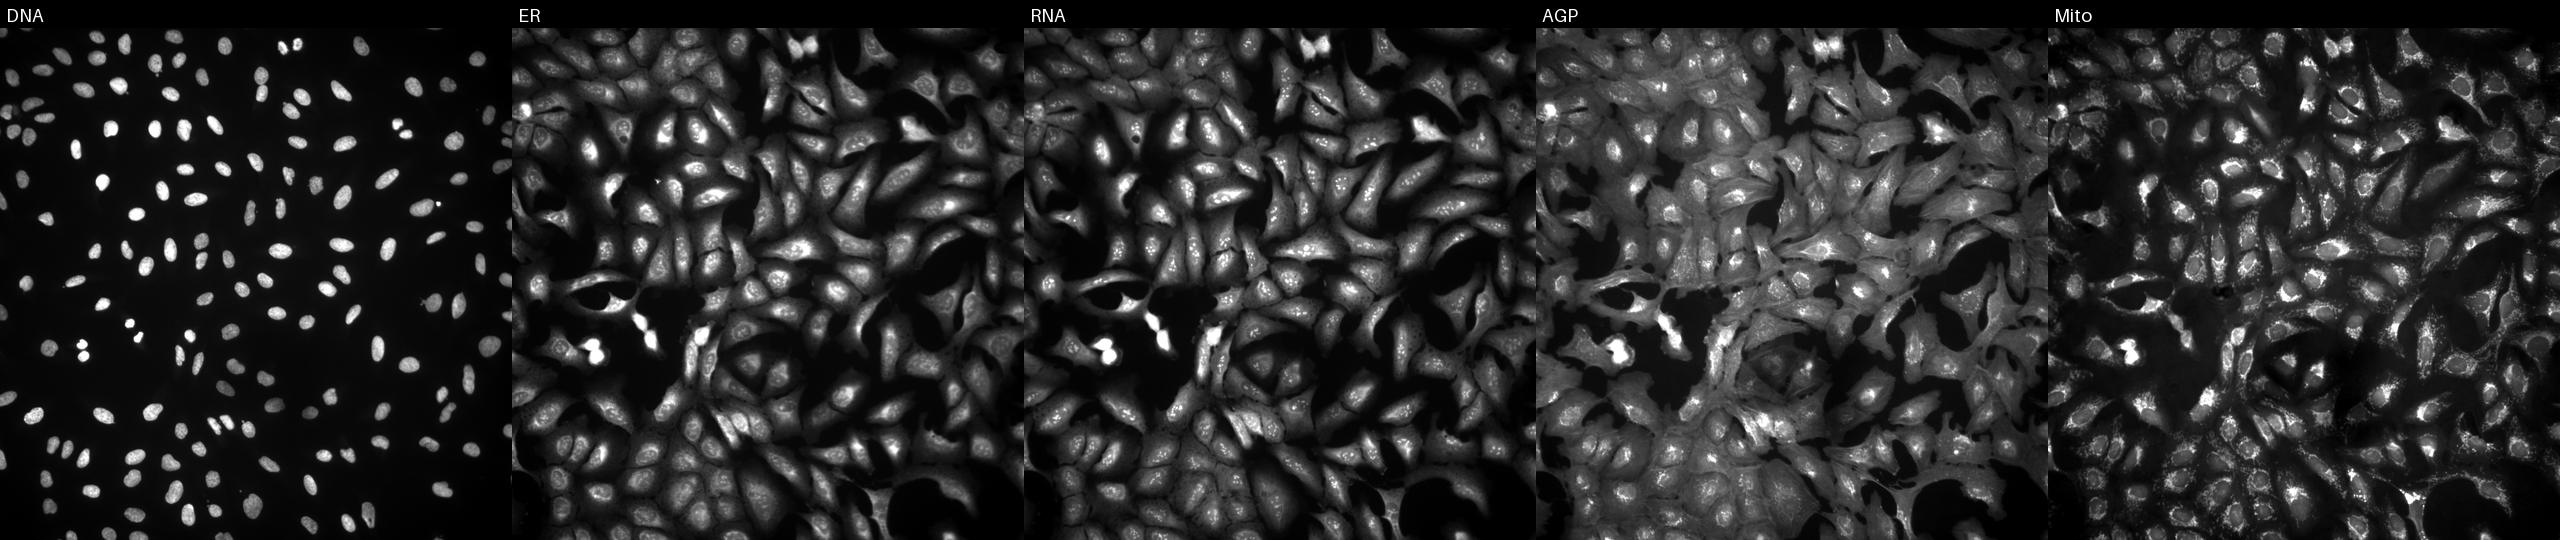
From left to right: DNA (nuclei); ER (endoplasmic reticulum); RNA (nucleoli and cytoplasmic RNA); AGP (actin cytoskeleton, Golgi, and plasma membrane); Mito (mitochondria). U2OS osteosarcoma cells untreated (empty-well control) (JUMP id JCP2022_999999). Cell Painting assay, JUMP-CP dataset. Source 4, plate BR00124790, well P21.